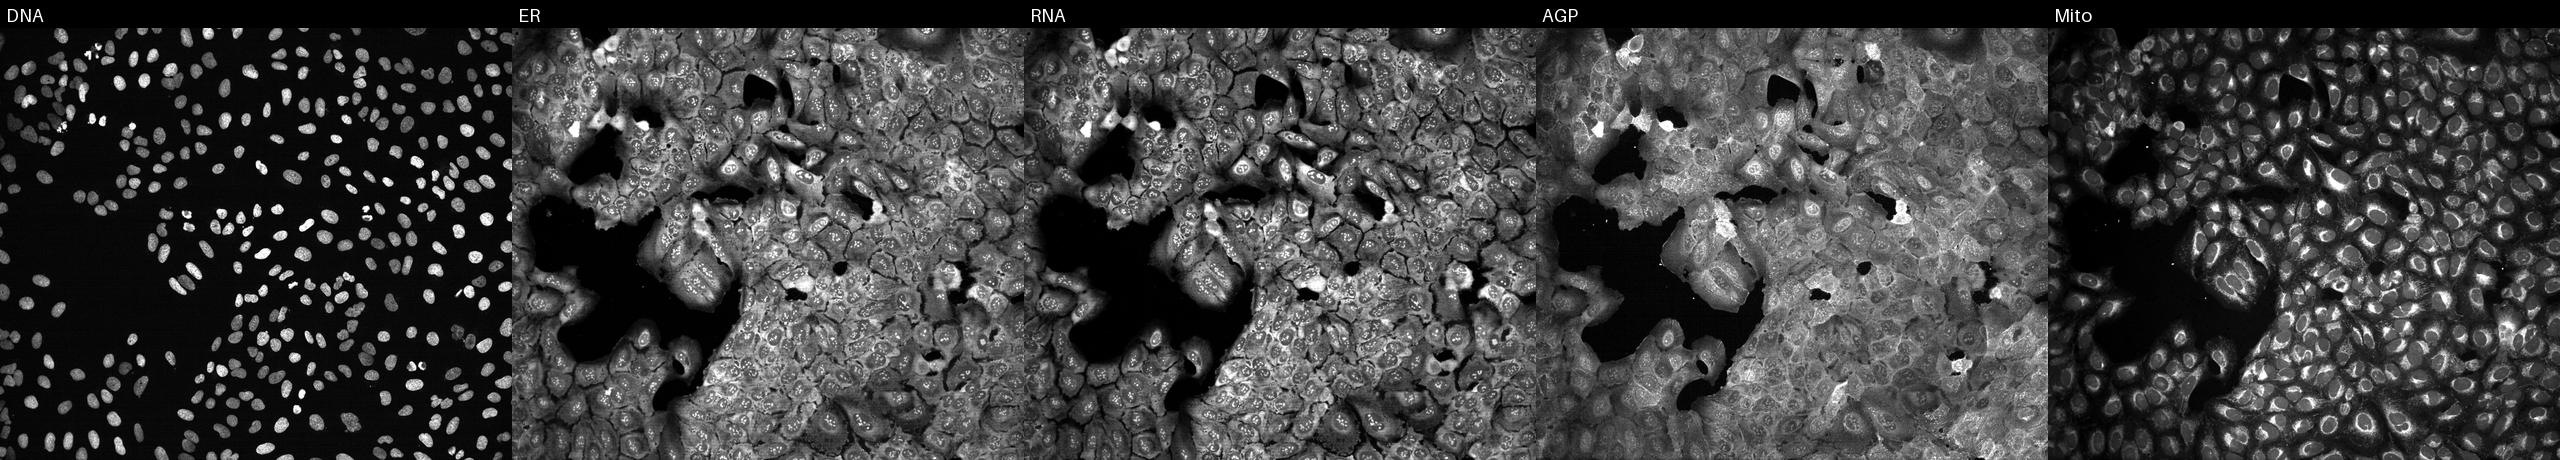
U2OS cells, Cell Painting assay, CRISPR-edited to disrupt XYLT1 (JUMP id JCP2022_807725). The five panels, left to right, show Hoechst 33342, concanavalin A, SYTO 14, phalloidin and WGA, MitoTracker. Each panel is percentile-stretched 16-bit fluorescence.